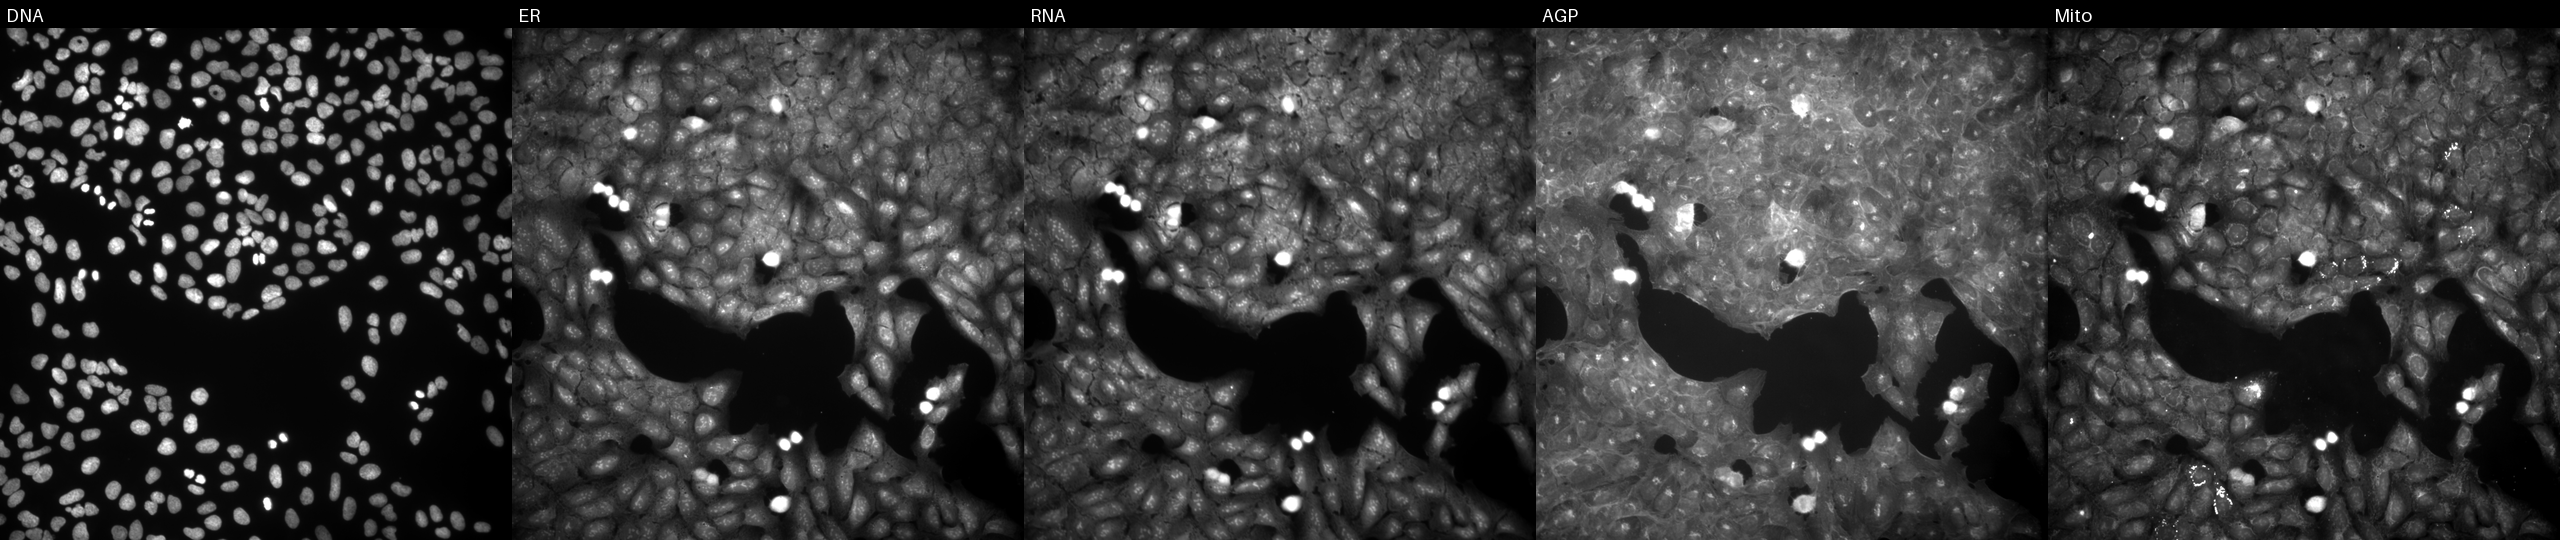
U2OS cells, Cell Painting assay, treated with a small-molecule compound (InChIKey WALWYXVYMMYAFY-UHFFFAOYSA-N) (JUMP id JCP2022_097511). The five panels, left to right, show DNA (nuclei); ER (endoplasmic reticulum); RNA (nucleoli and cytoplasmic RNA); AGP (actin cytoskeleton, Golgi, and plasma membrane); Mito (mitochondria). Each panel is percentile-stretched 16-bit fluorescence.